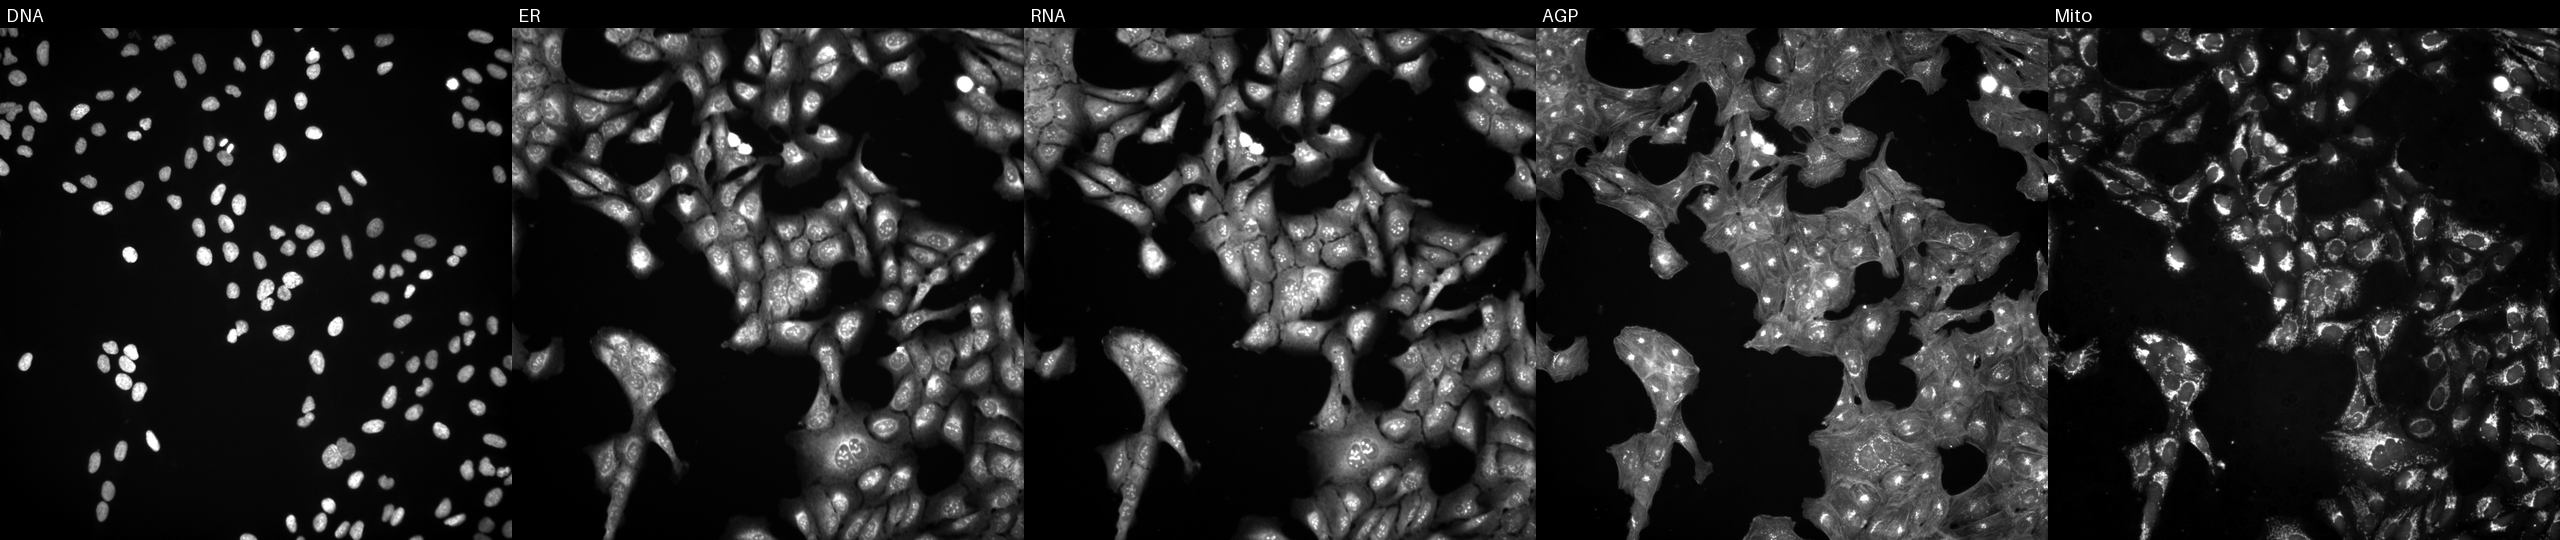
U2OS cells, Cell Painting assay, treated with a small-molecule compound (InChIKey YSQFAIQKCHQLMT-UHFFFAOYSA-N). Panels show, left to right, DNA, ER, RNA, AGP, and Mito. Each panel is percentile-stretched 16-bit fluorescence. Source 3, plate BR5867a3, well M13.